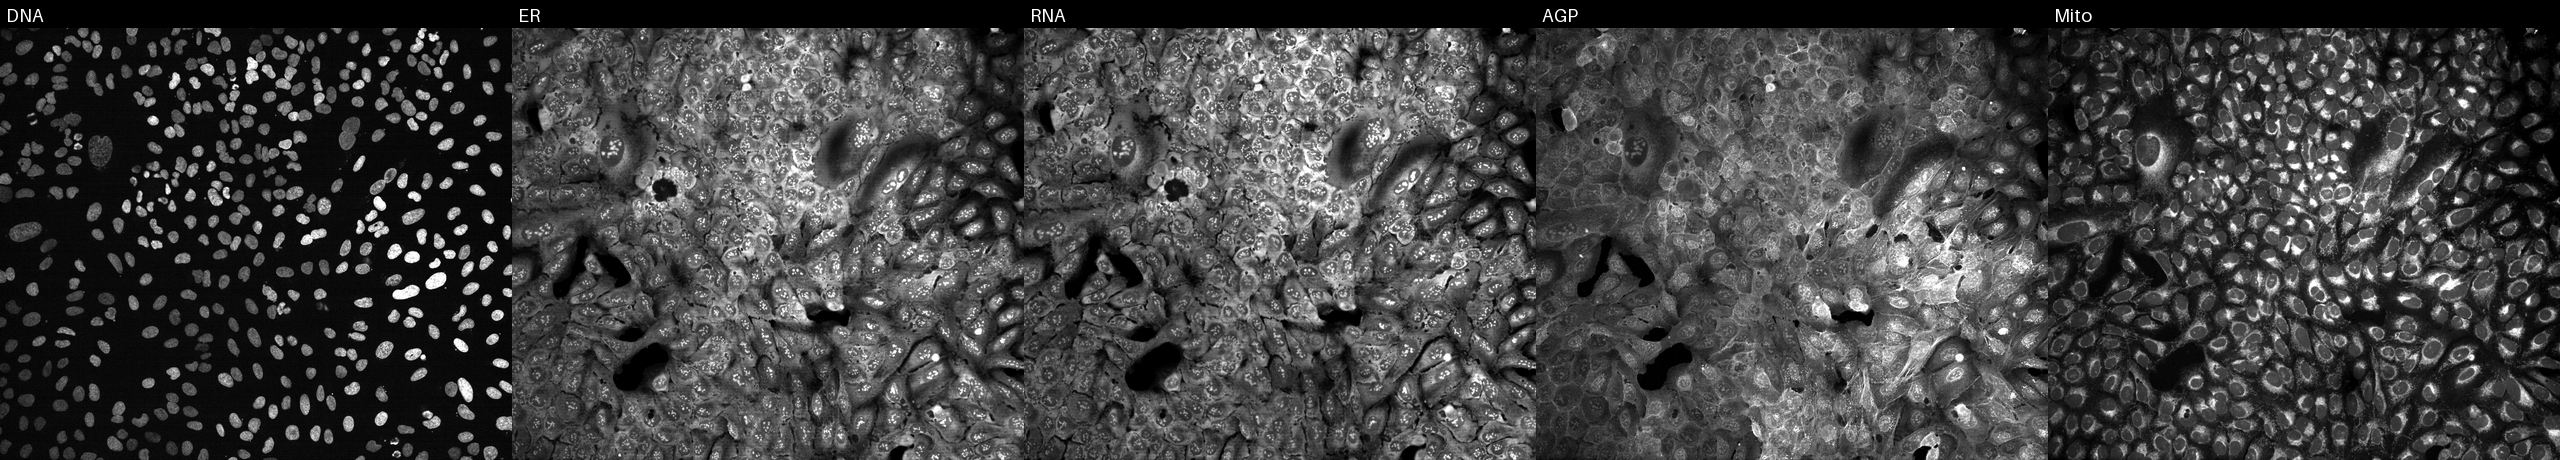
High-content fluorescence microscopy (Cell Painting). Cell line: U2OS. Perturbation: CRISPR-edited to disrupt MYL3 (JUMP id JCP2022_804371). From left to right: DNA (nuclei); ER (endoplasmic reticulum); RNA (nucleoli and cytoplasmic RNA); AGP (actin cytoskeleton, Golgi, and plasma membrane); Mito (mitochondria). Source 13, plate CP-CC9-R4-04, well A04.